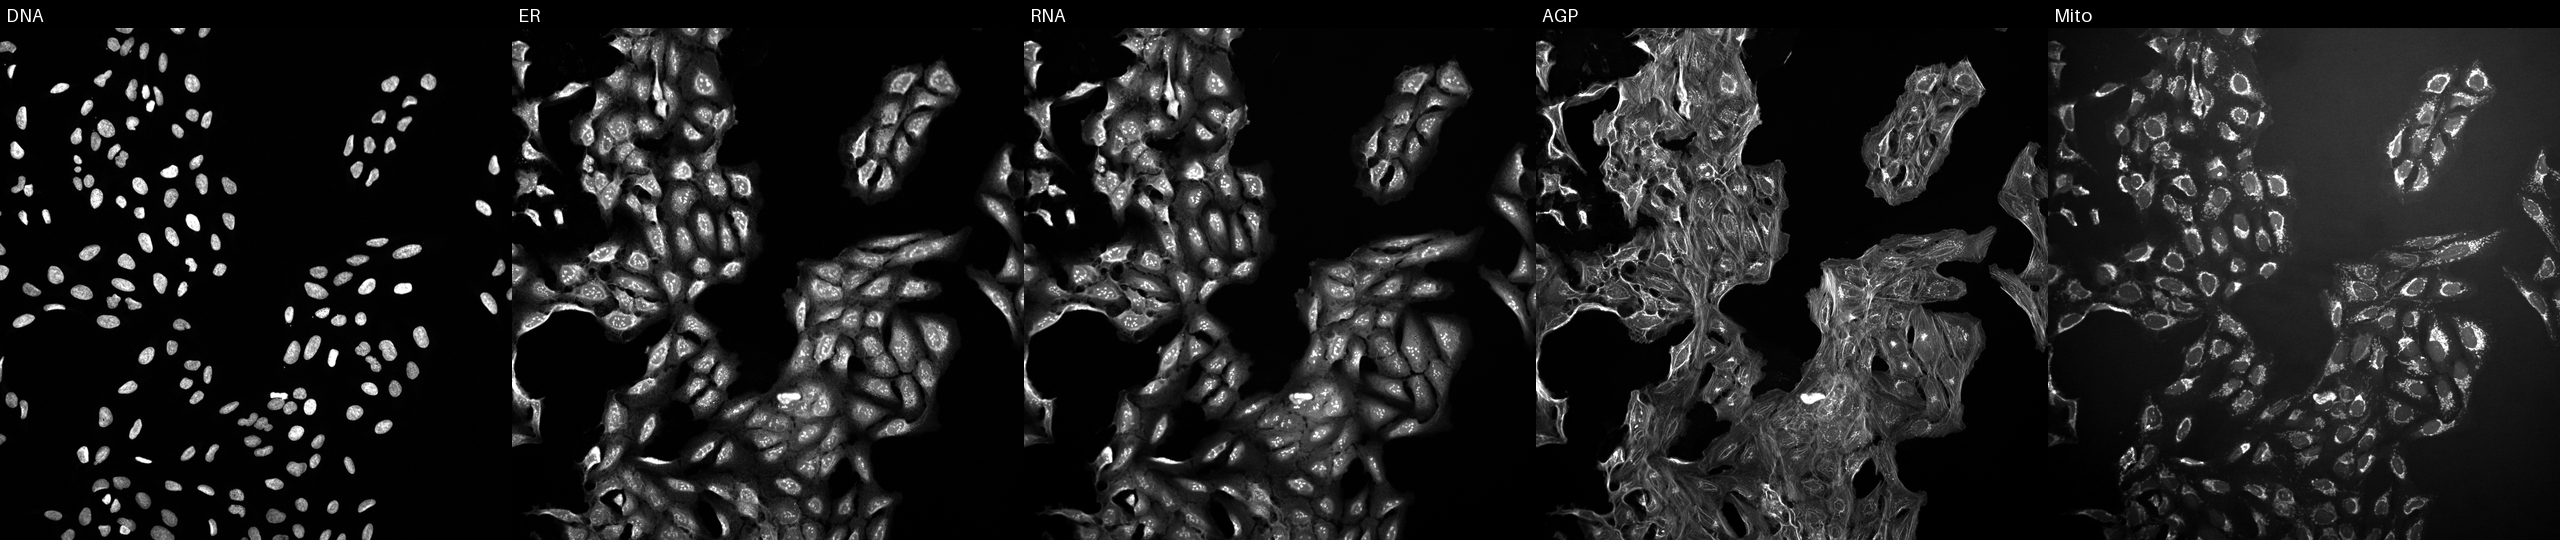
U2OS cells, Cell Painting assay, exposed to DMSO alone as a negative control. From left to right: Hoechst 33342, concanavalin A, SYTO 14, phalloidin and WGA, MitoTracker. Each panel is percentile-stretched 16-bit fluorescence. Source 10, plate Dest210726-160150, well C17.